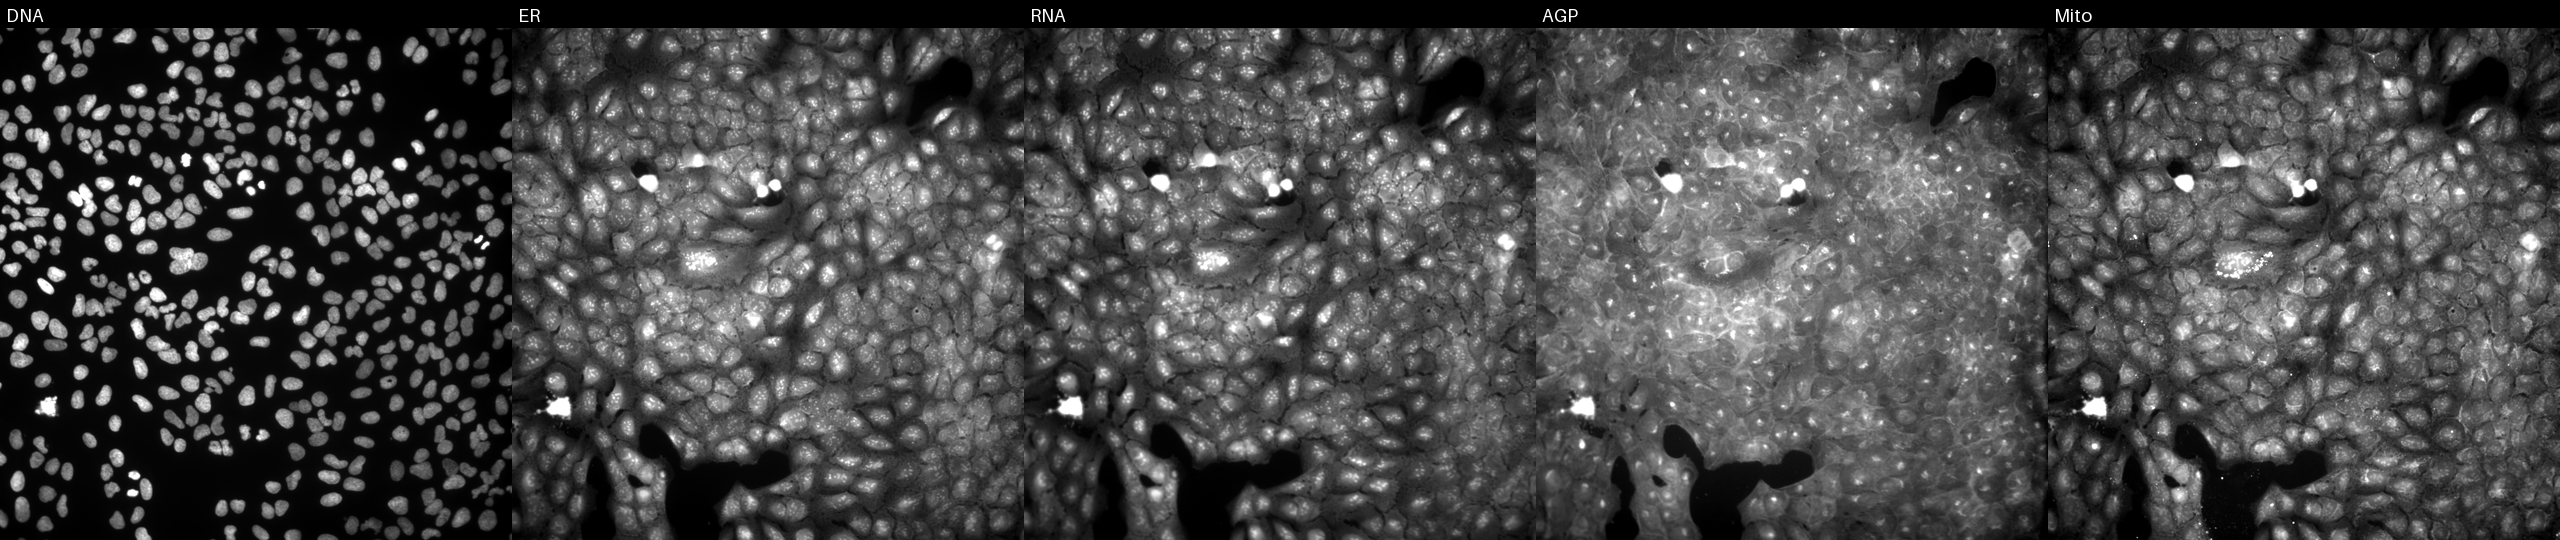
High-content fluorescence microscopy (Cell Painting). Cell line: U2OS. Perturbation: exposed to DMSO alone as a negative control (JUMP id JCP2022_033924). The five panels, left to right, show Hoechst 33342, concanavalin A, SYTO 14, phalloidin and WGA, MitoTracker.